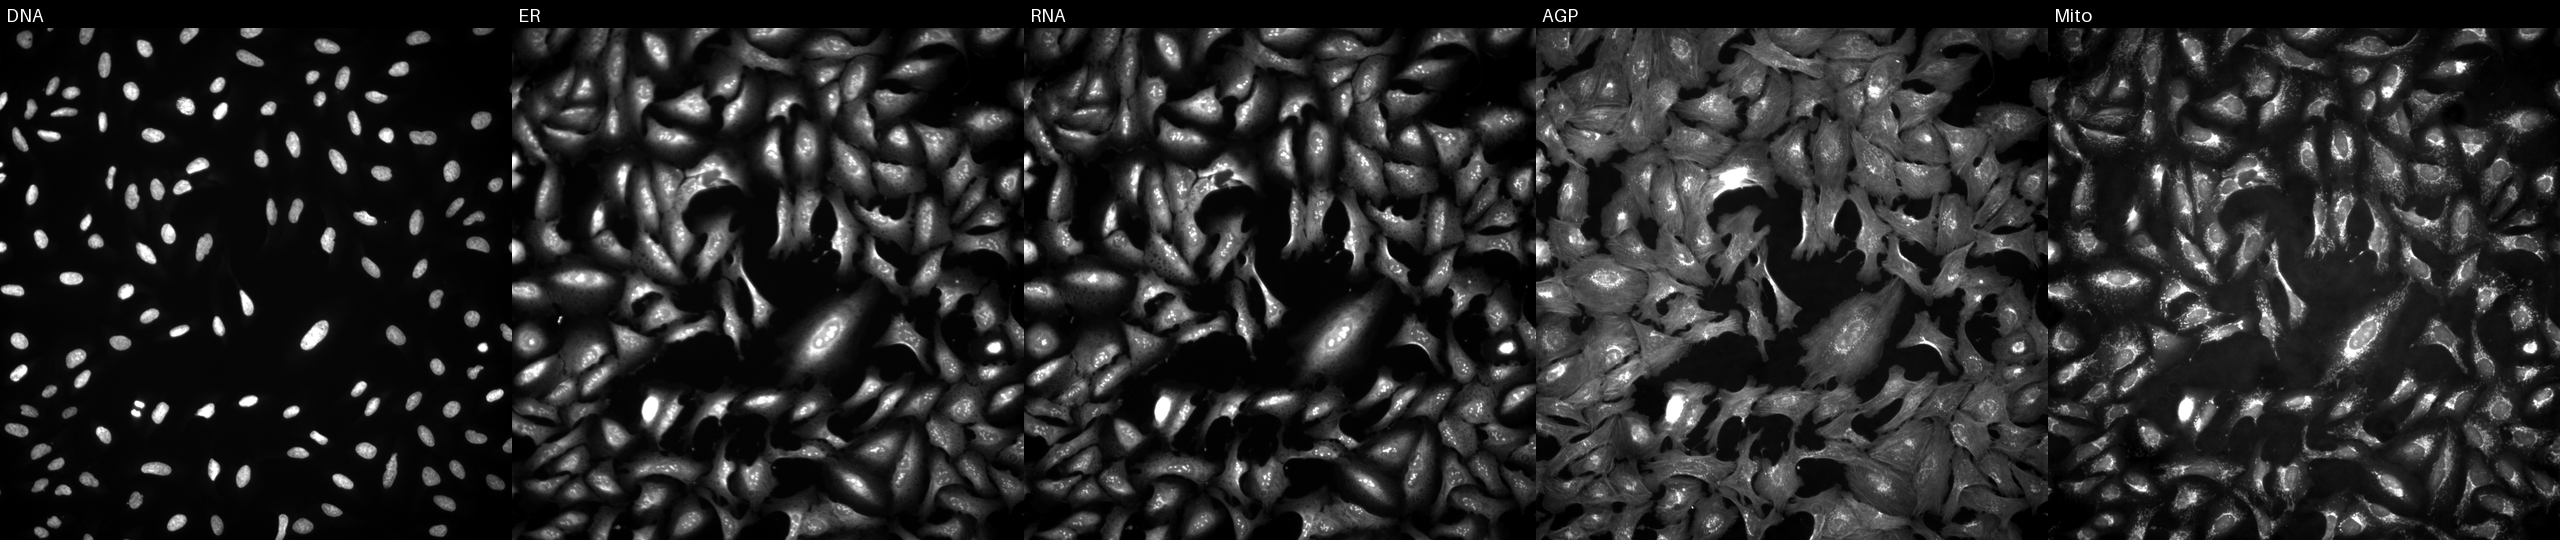
Panels show, left to right, DNA, ER, RNA, AGP, and Mito. U2OS osteosarcoma cells overexpressing CCNQ via ORF transduction (JUMP id JCP2022_912095). Cell Painting assay, JUMP-CP dataset.